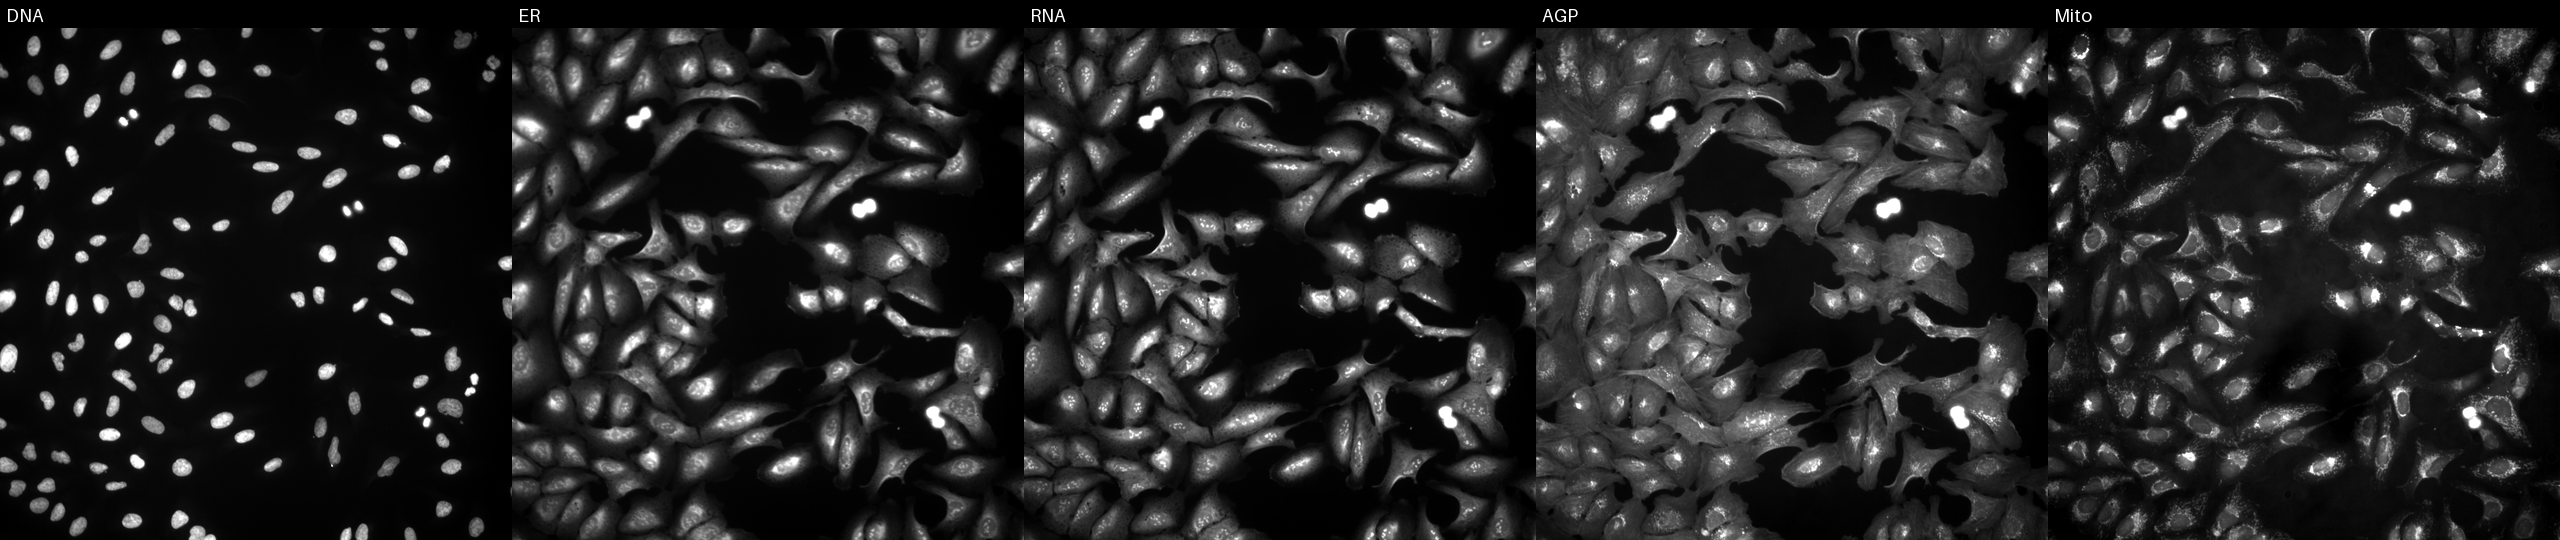
Channels (left→right): DNA (nuclei); ER (endoplasmic reticulum); RNA (nucleoli and cytoplasmic RNA); AGP (actin cytoskeleton, Golgi, and plasma membrane); Mito (mitochondria). U2OS osteosarcoma cells overexpressing SUMF2 via ORF transduction (JUMP id JCP2022_910981). Cell Painting assay, JUMP-CP dataset.